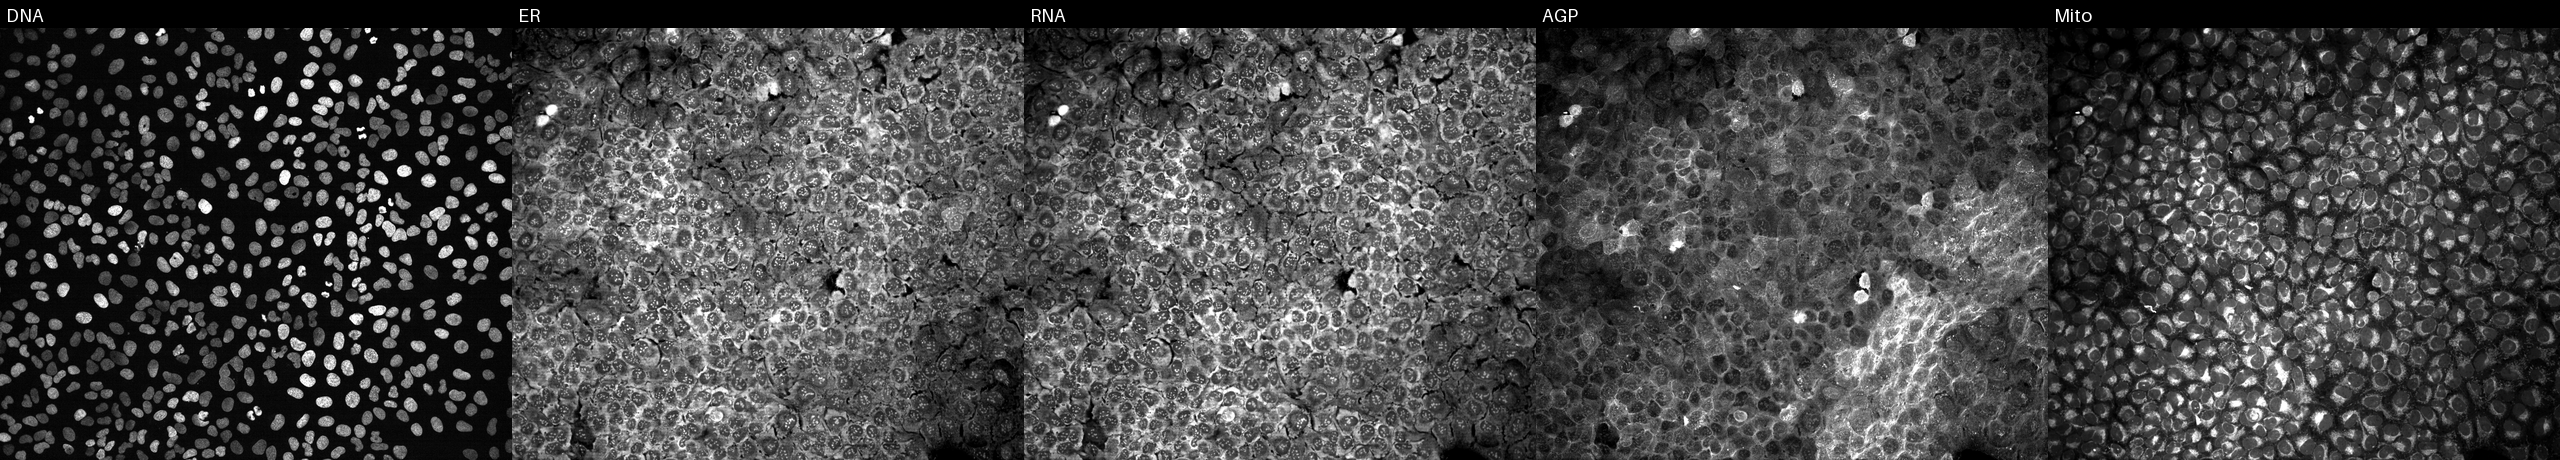
This image strip shows the five Cell Painting channels for a single field of U2OS cells exposed to DMSO alone as a negative control (JUMP id JCP2022_033924). The five panels, left to right, show DNA (nuclei); ER (endoplasmic reticulum); RNA (nucleoli and cytoplasmic RNA); AGP (actin cytoskeleton, Golgi, and plasma membrane); Mito (mitochondria).